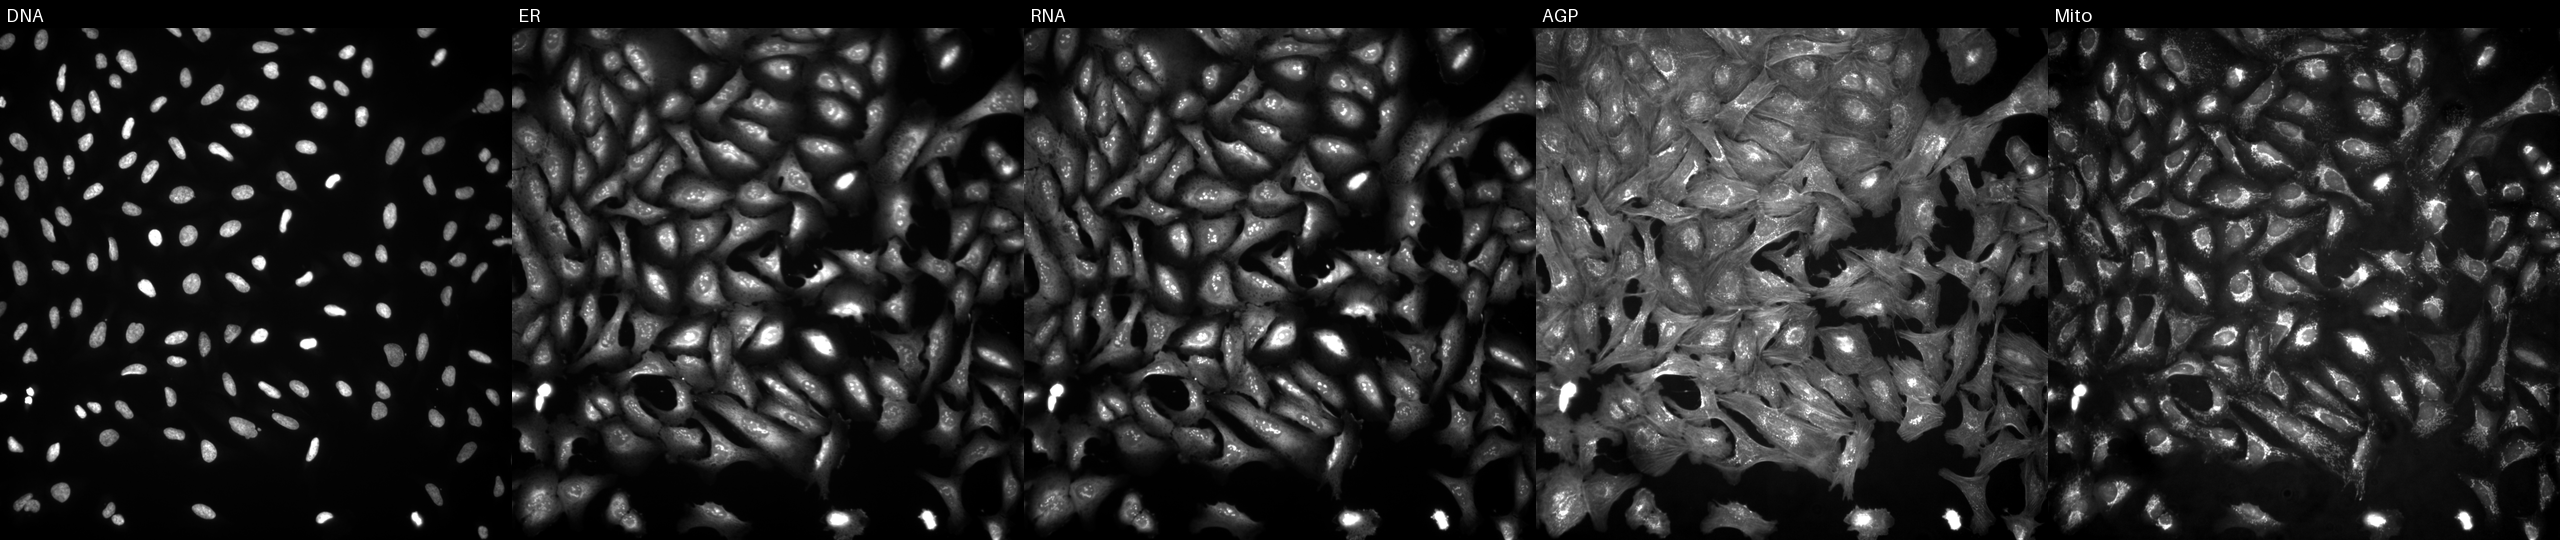
This image strip shows the five Cell Painting channels for a single field of U2OS cells overexpressing ABHD13 via ORF transduction. Channels (left→right): Hoechst 33342, concanavalin A, SYTO 14, phalloidin and WGA, MitoTracker.